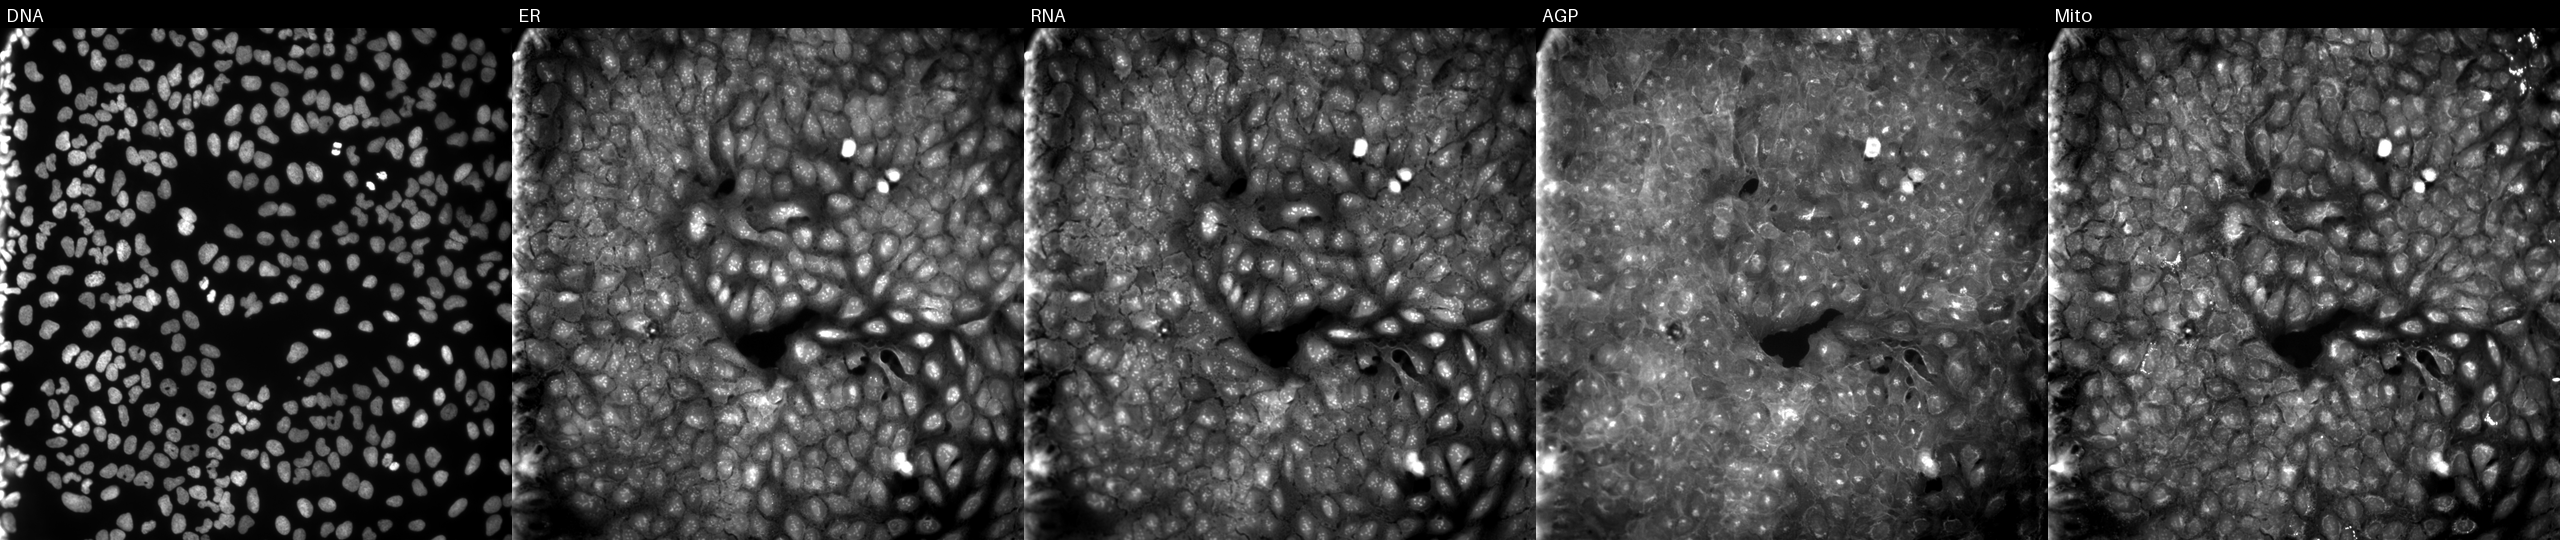
Five-channel Cell Painting image of U2OS cells exposed to a small-molecule compound (InChIKey BLYPALQJNUSXFL-UHFFFAOYSA-N) (JUMP id JCP2022_007202). Panels show, left to right, DNA, ER, RNA, AGP, and Mito. Source 9, plate GR00003381, well Q08.